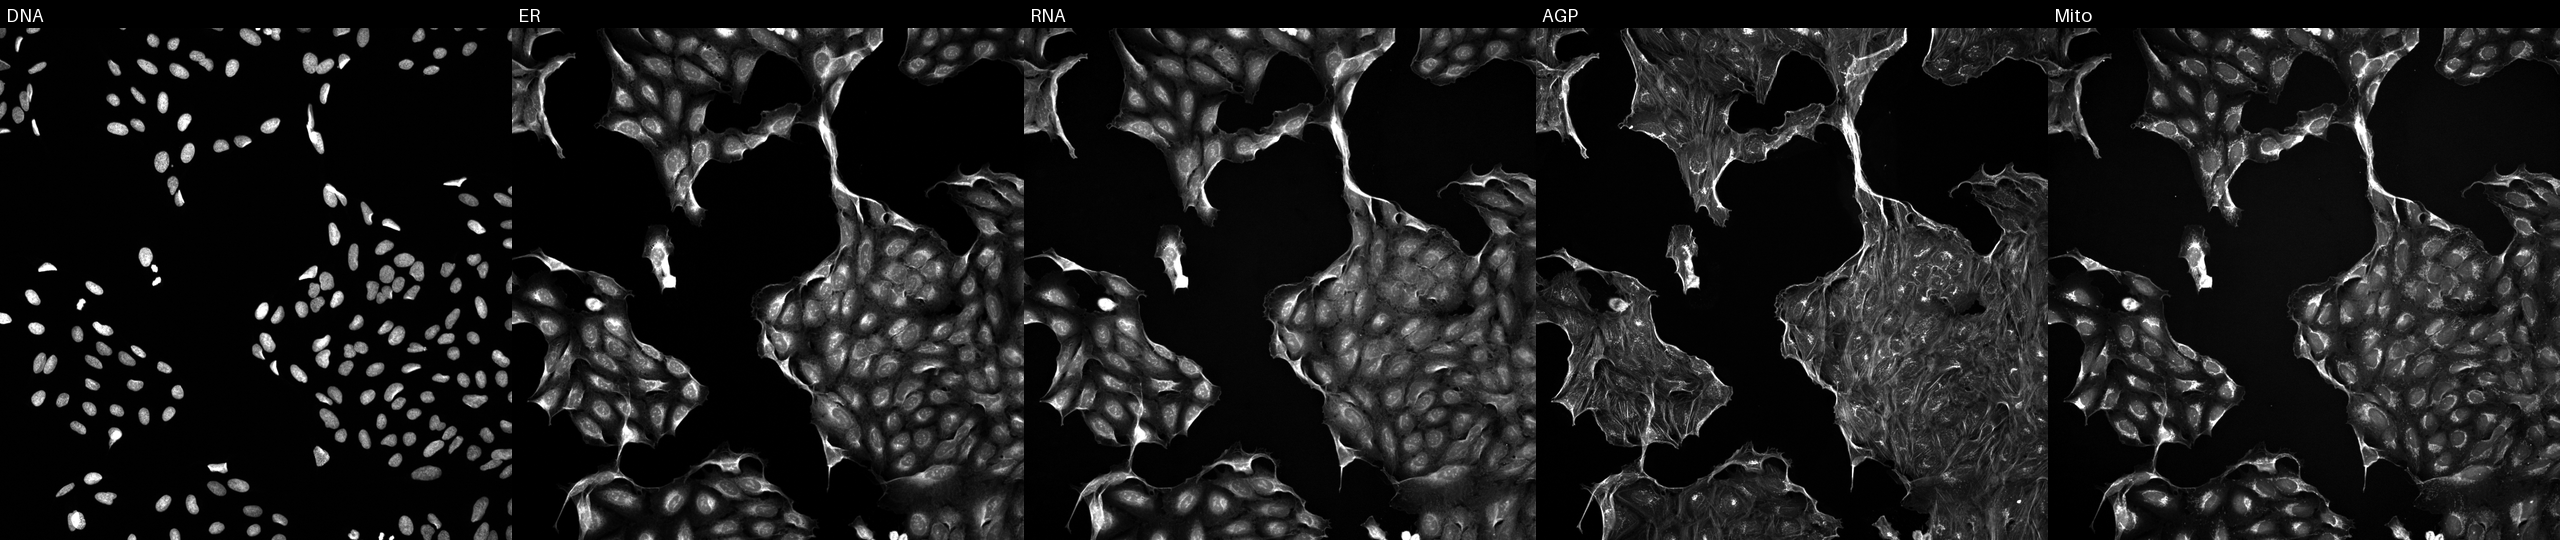
Channels (left→right): Hoechst 33342, concanavalin A, SYTO 14, phalloidin and WGA, MitoTracker. U2OS osteosarcoma cells perturbed with a small-molecule compound (InChIKey MENNDDDTIIZDDN-UHFFFAOYSA-N) [SMILES: Cc1cc(C)nc(SCC(=O)N=c2[nH]cc(Cc3cccc4ccccc34)s2)n1]. Cell Painting assay, JUMP-CP dataset.